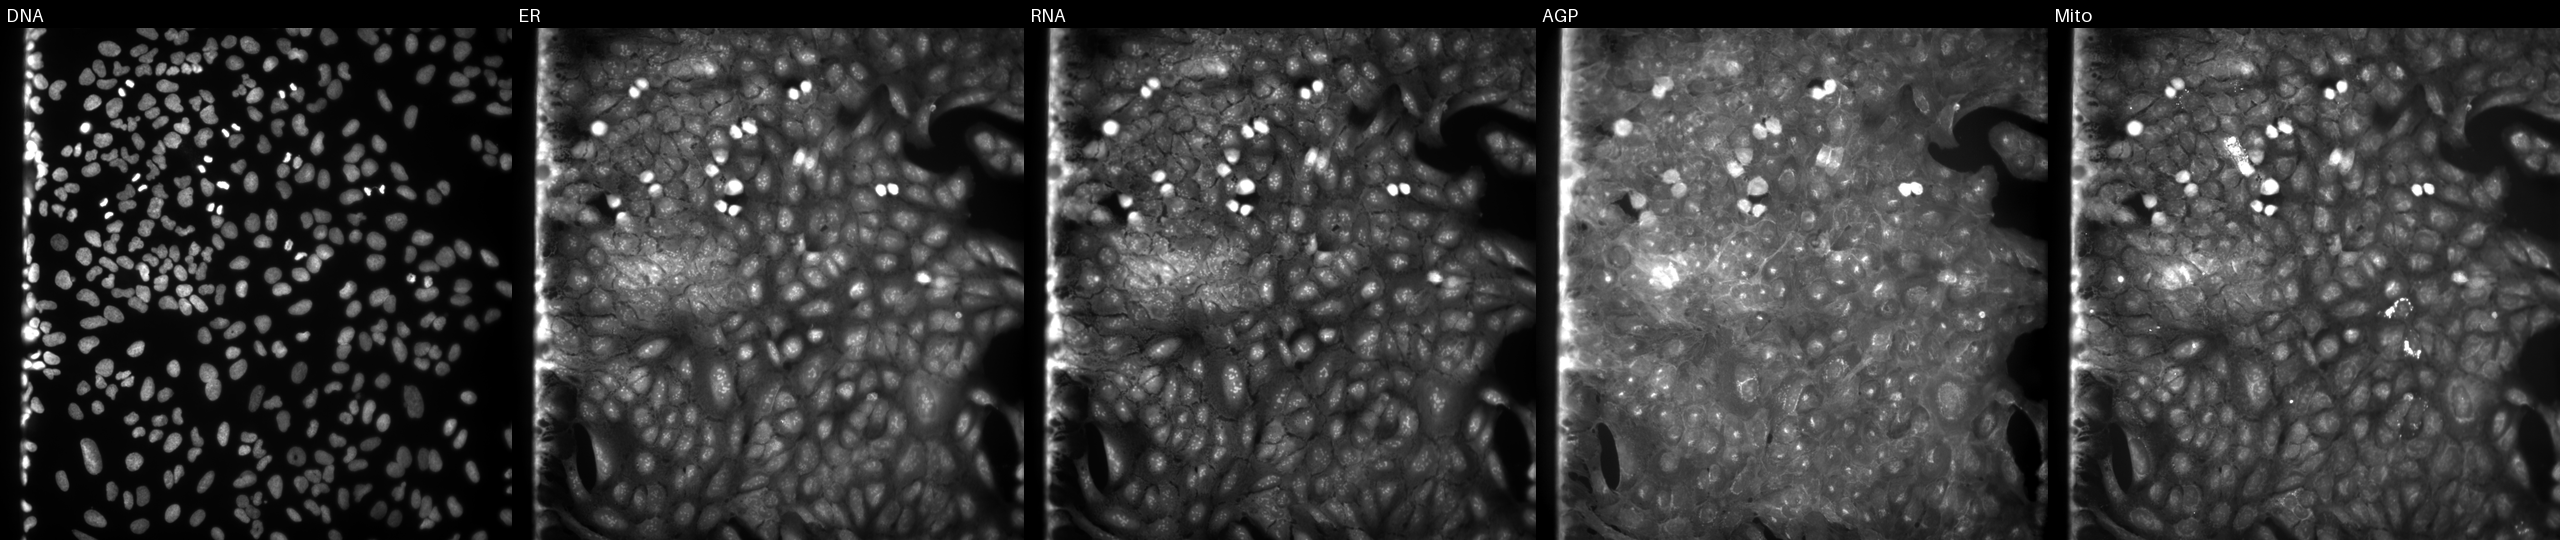
Five-channel Cell Painting image of U2OS cells exposed to a small-molecule compound (InChIKey WWLJELVLPFLQSG-UHFFFAOYSA-N) (JUMP id JCP2022_101638). Channels (left→right): DNA (nuclei); ER (endoplasmic reticulum); RNA (nucleoli and cytoplasmic RNA); AGP (actin cytoskeleton, Golgi, and plasma membrane); Mito (mitochondria).